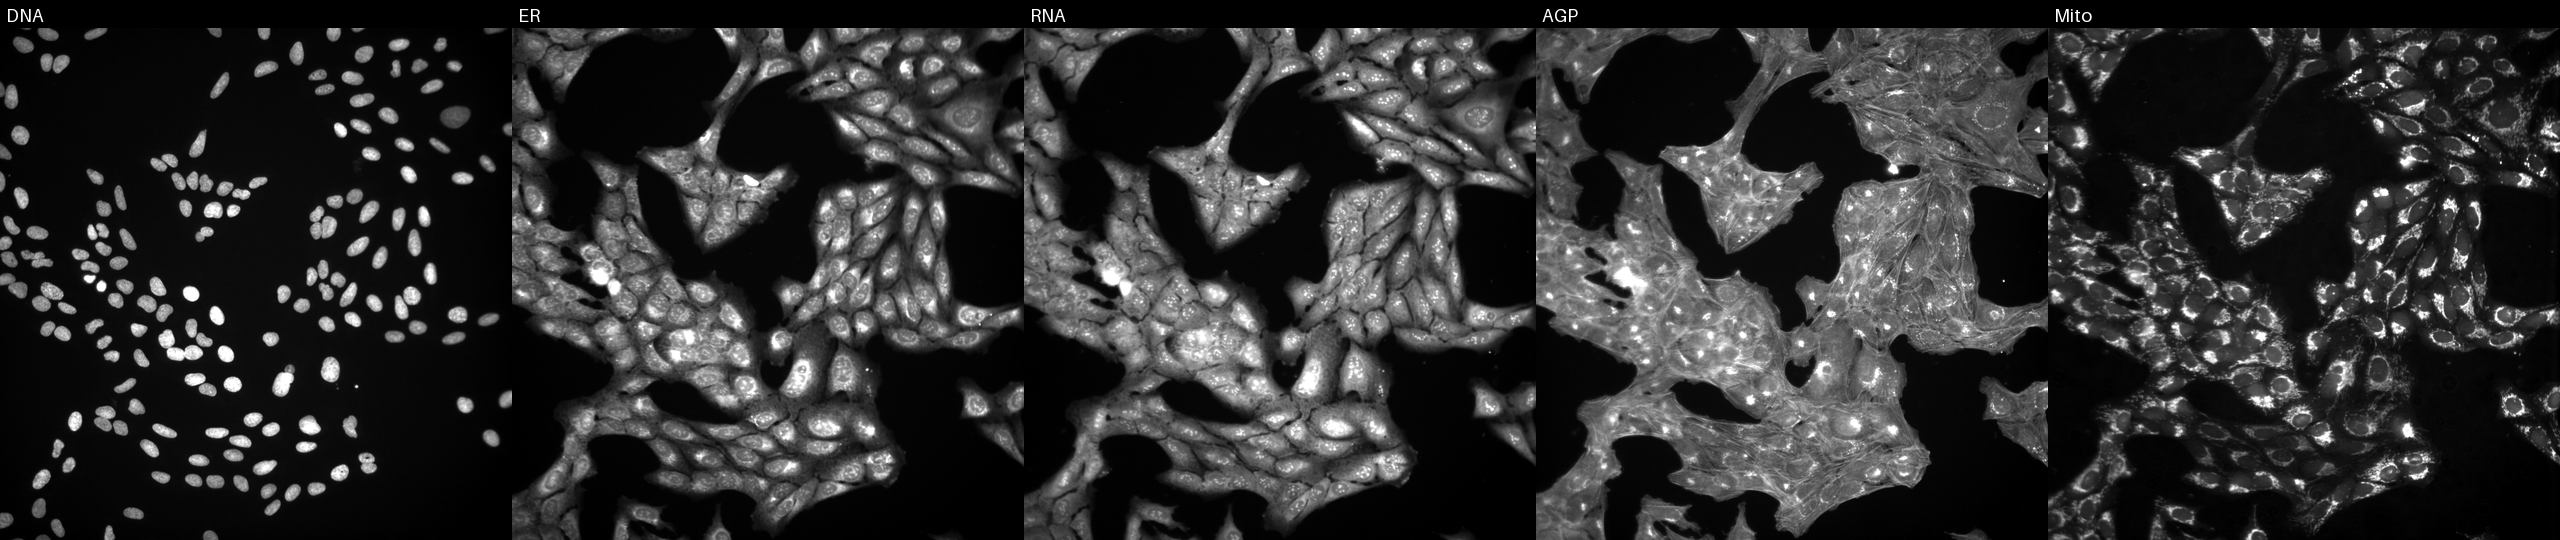
U2OS cells, Cell Painting assay, exposed to the positive-control compound dexamethasone (JUMP id JCP2022_025848). Panels show, left to right, DNA (nuclei); ER (endoplasmic reticulum); RNA (nucleoli and cytoplasmic RNA); AGP (actin cytoskeleton, Golgi, and plasma membrane); Mito (mitochondria). Each panel is percentile-stretched 16-bit fluorescence.